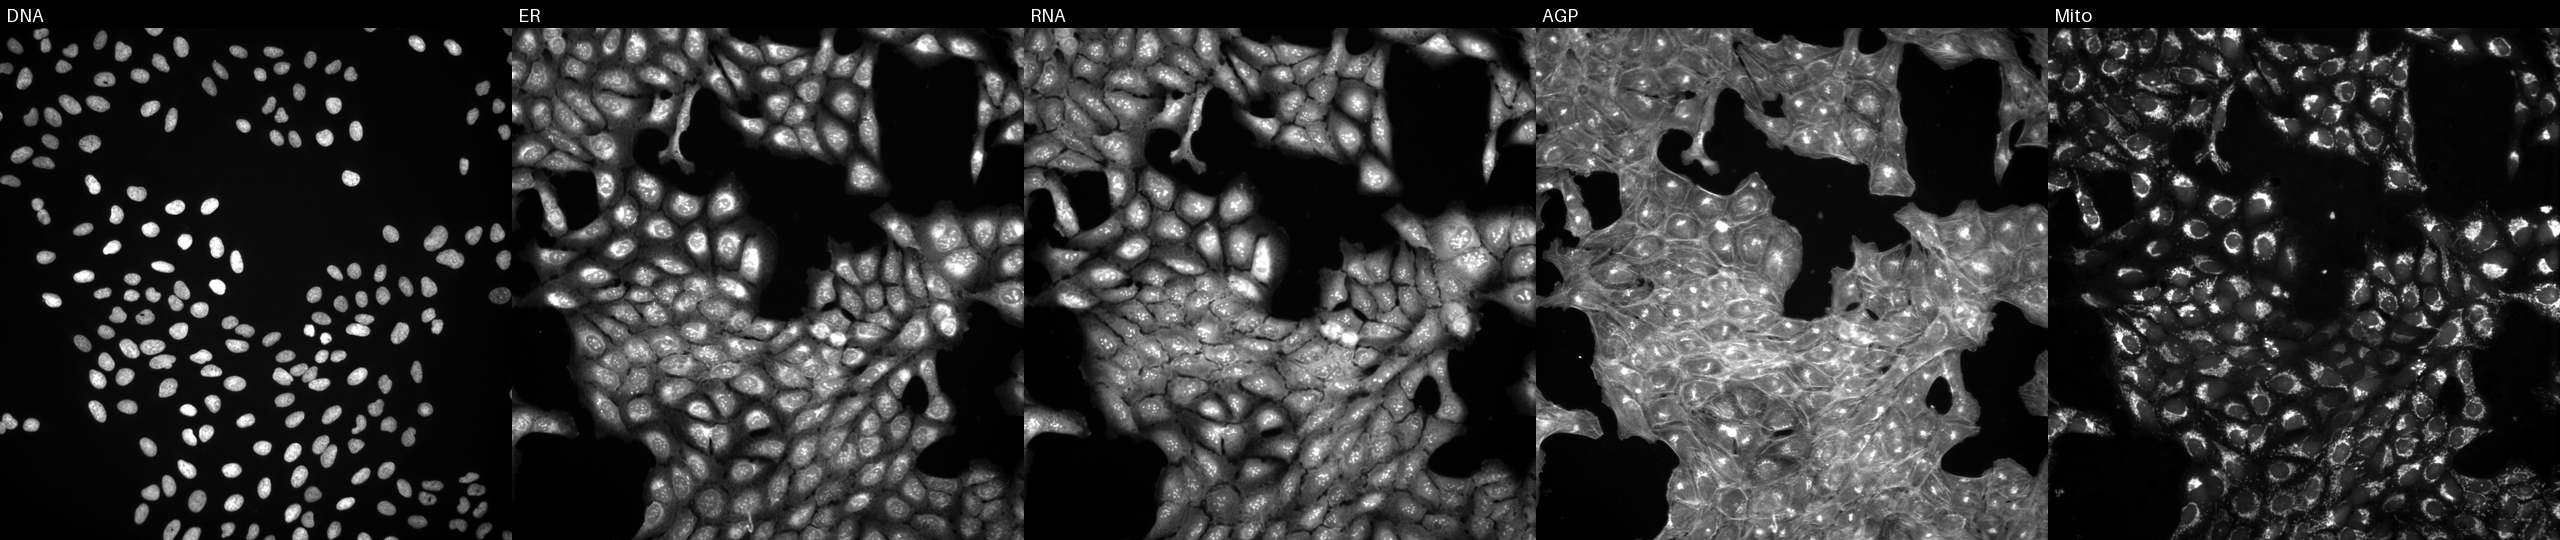
This image strip shows the five Cell Painting channels for a single field of U2OS cells exposed to DMSO alone as a negative control. Channels (left→right): DNA, ER, RNA, AGP, and Mito.